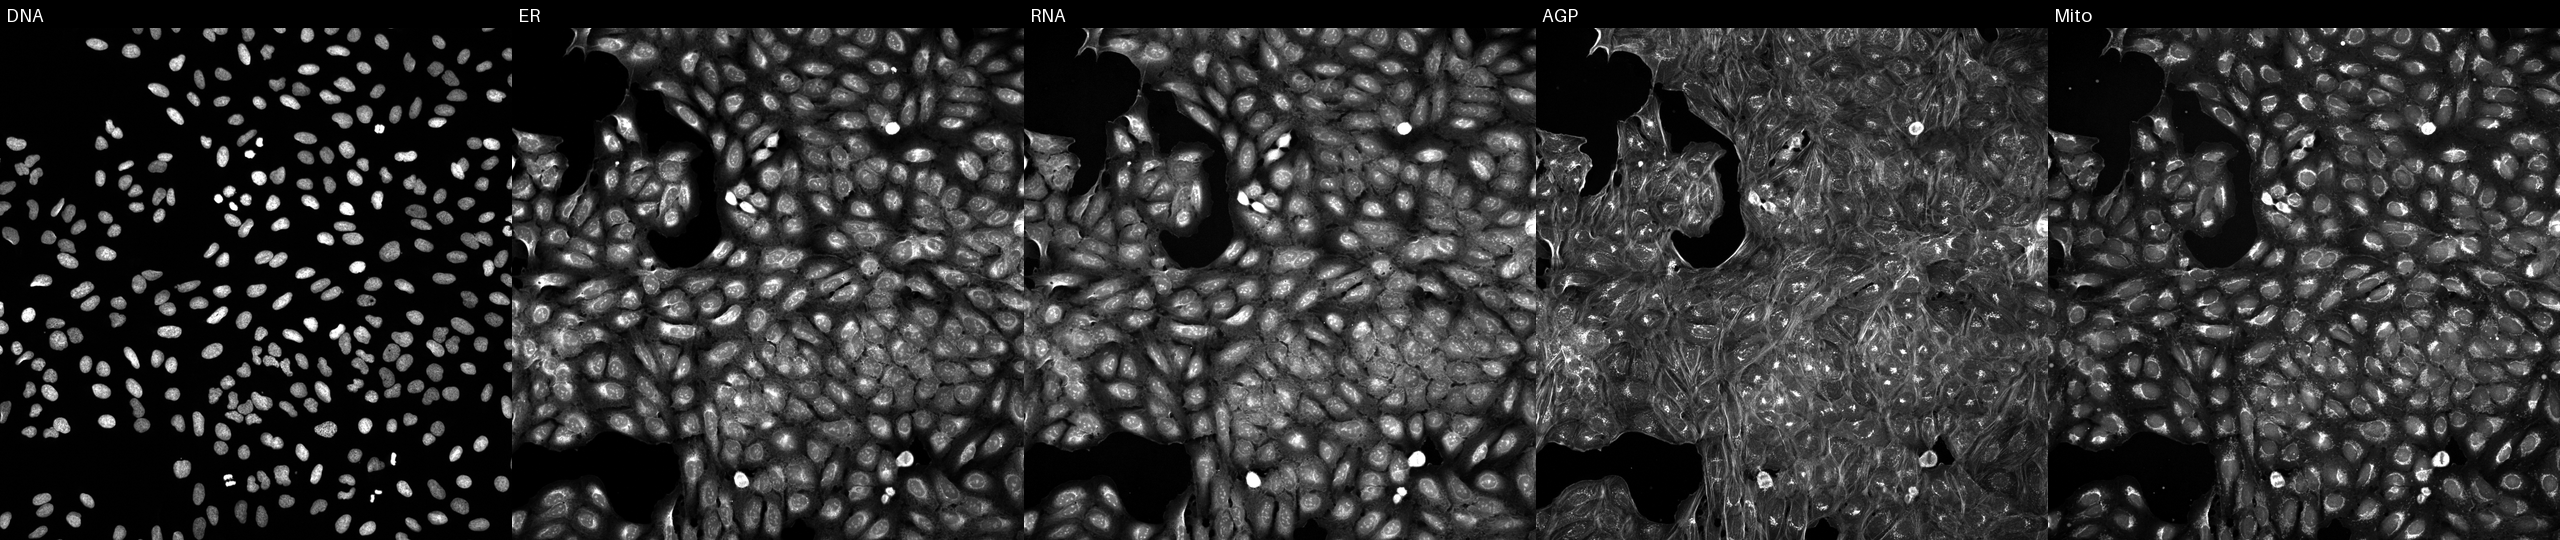
From left to right: DNA (nuclei); ER (endoplasmic reticulum); RNA (nucleoli and cytoplasmic RNA); AGP (actin cytoskeleton, Golgi, and plasma membrane); Mito (mitochondria). U2OS osteosarcoma cells exposed to a small-molecule compound [SMILES: N=c1[nH]cnc2c1c(-c1cccc(OCc3ccccc3)c1)cn2C1CC(CN2CCCC2)C1]. Cell Painting assay, JUMP-CP dataset.